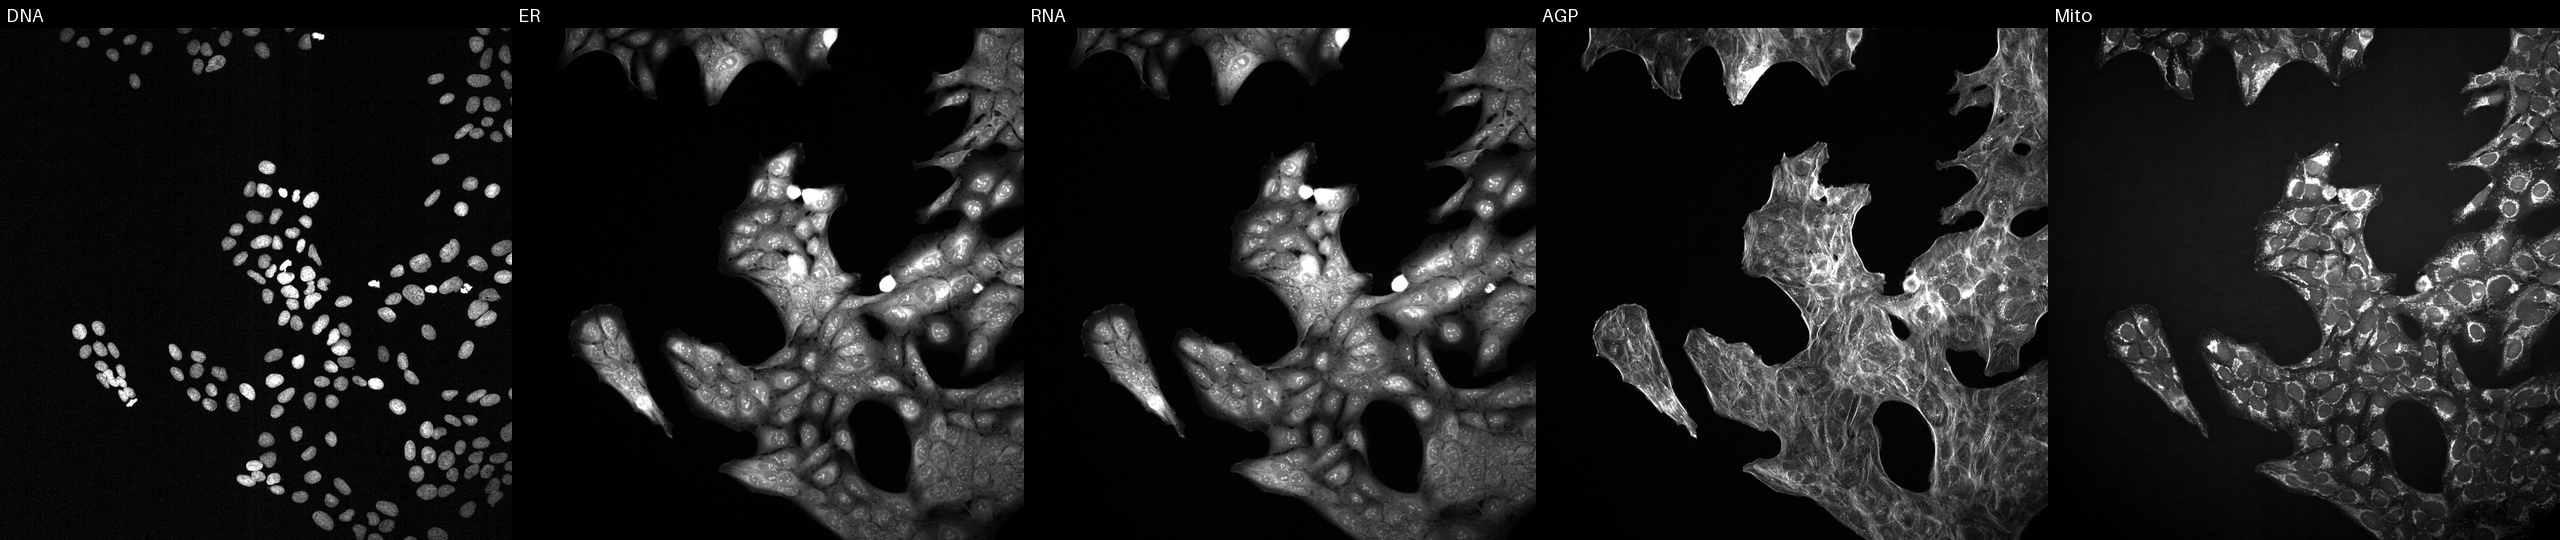
The five panels, left to right, show DNA, ER, RNA, AGP, and Mito. U2OS osteosarcoma cells exposed to the positive-control compound LY2109761 (JUMP id JCP2022_035095). Cell Painting assay, JUMP-CP dataset. Source 2, plate 1053599503, well O09.